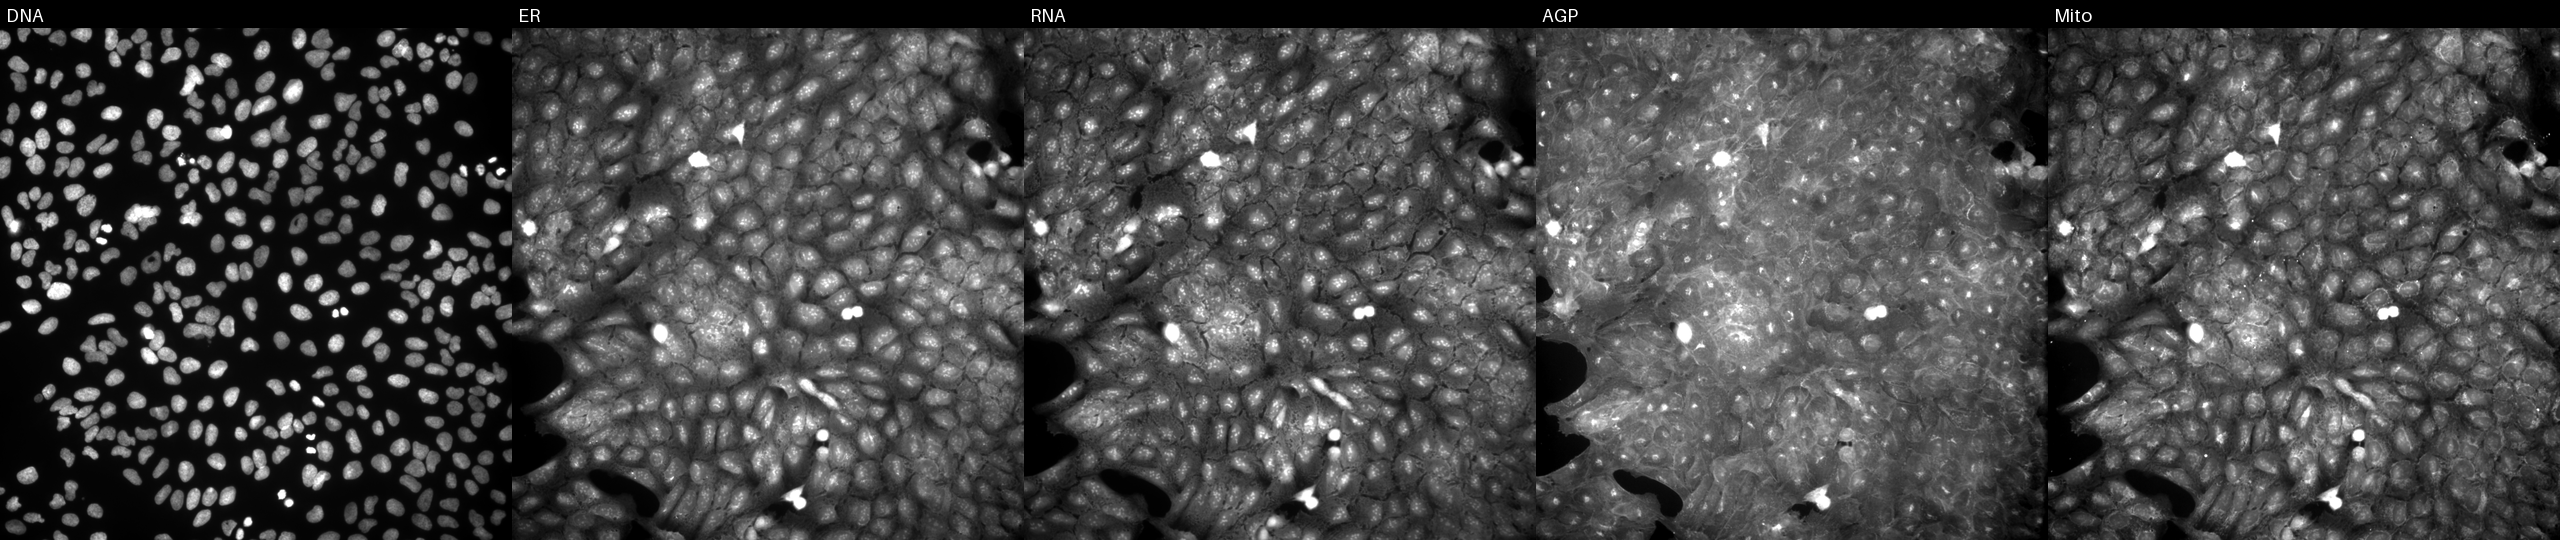
Five-channel Cell Painting image of U2OS cells treated with a small-molecule compound (JUMP id JCP2022_082500). Channels (left→right): DNA, ER, RNA, AGP, and Mito.